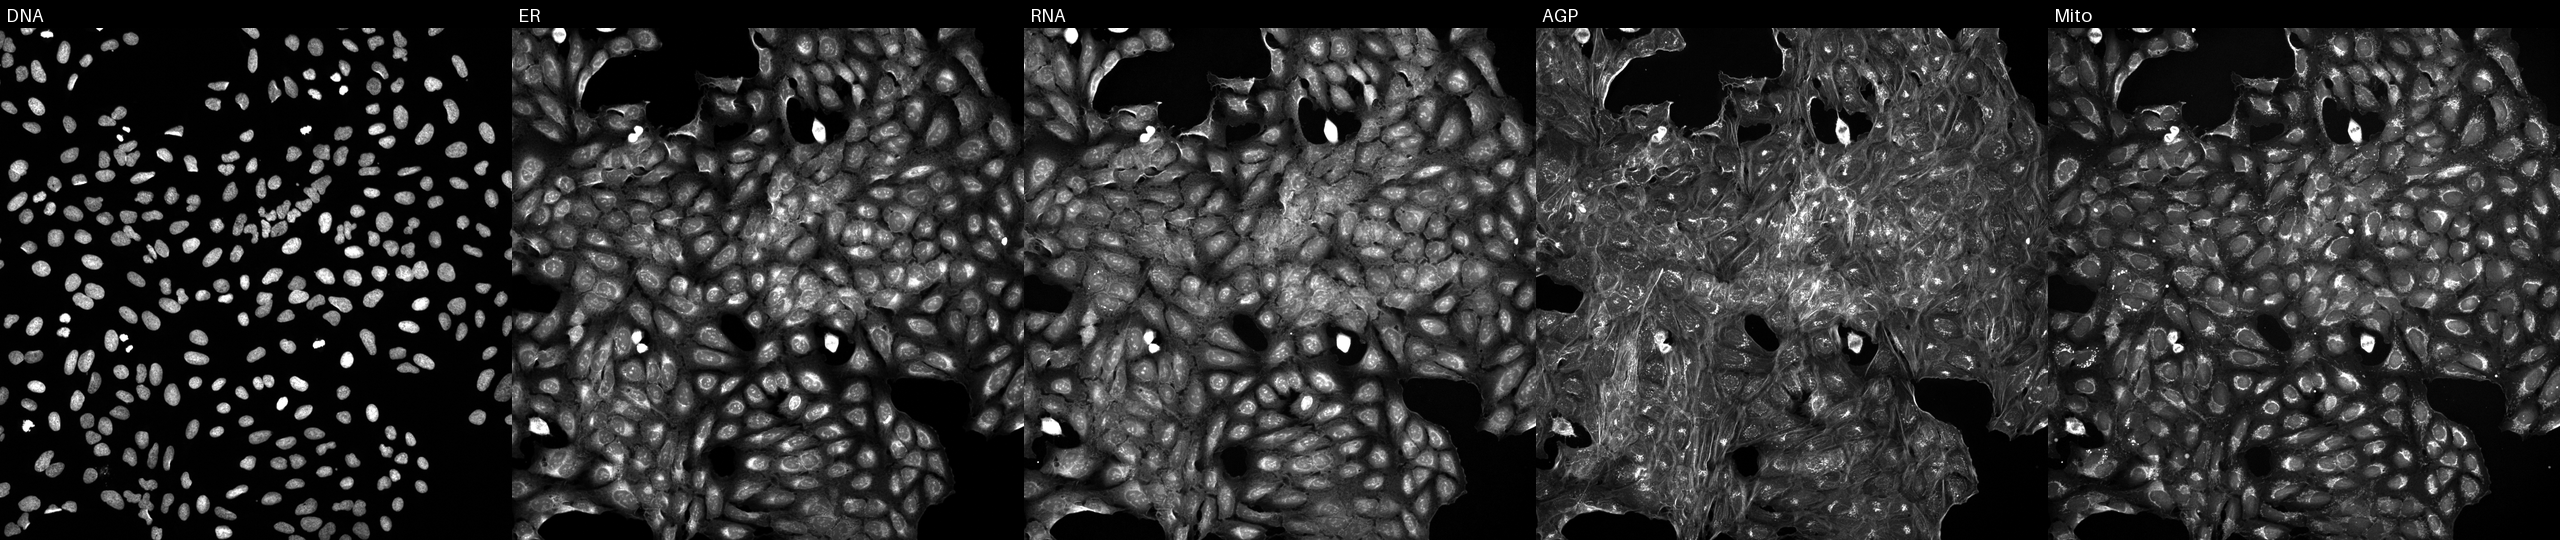
This image strip shows the five Cell Painting channels for a single field of U2OS cells exposed to a small-molecule compound (InChIKey QXKHYNVANLEOEG-UHFFFAOYSA-N) (JUMP id JCP2022_076523). From left to right: Hoechst 33342, concanavalin A, SYTO 14, phalloidin and WGA, MitoTracker.